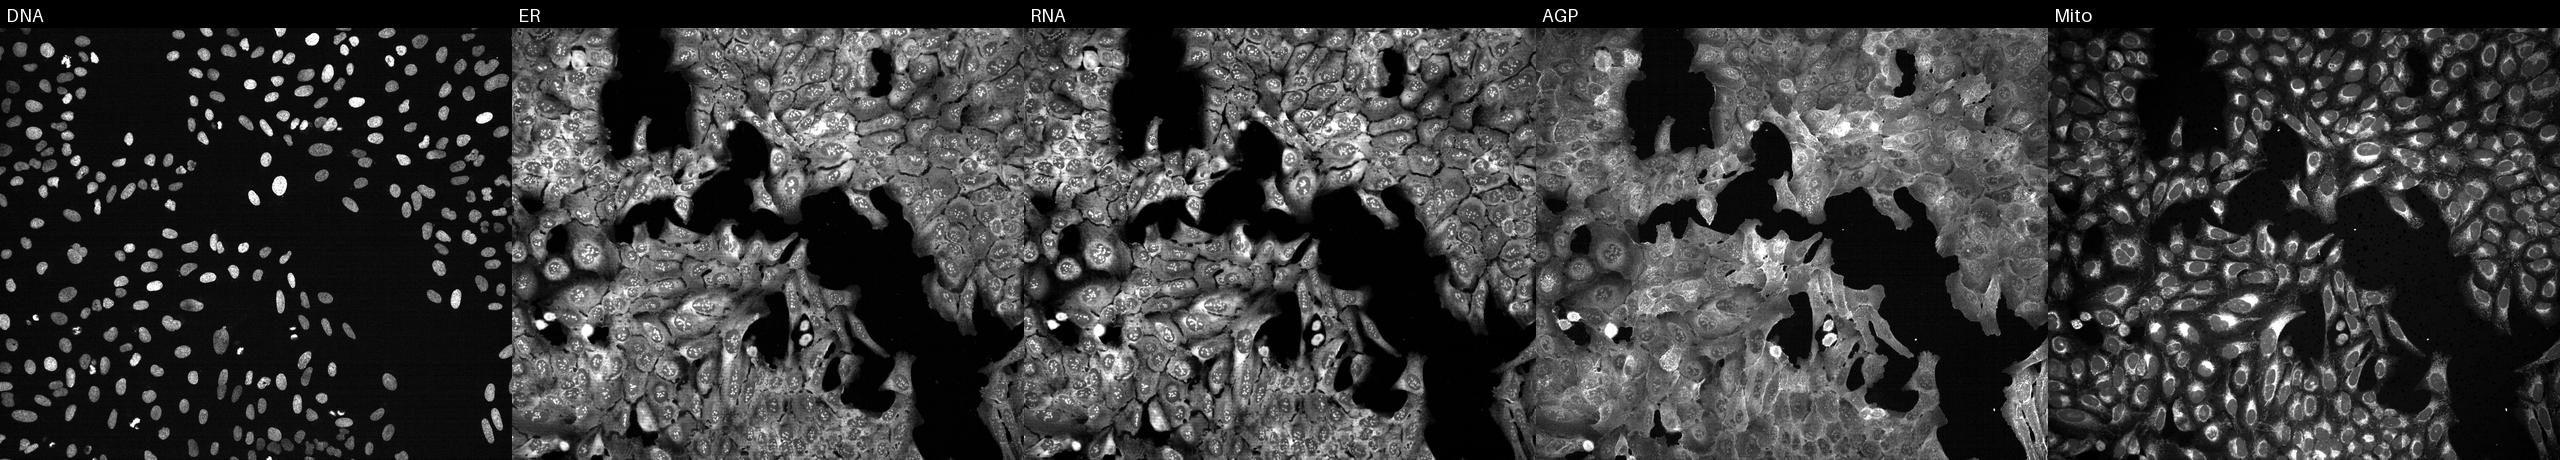
Panels show, left to right, Hoechst 33342, concanavalin A, SYTO 14, phalloidin and WGA, MitoTracker. U2OS osteosarcoma cells with SDS knocked out by CRISPR. Cell Painting assay, JUMP-CP dataset. Source 13, plate CP-CC9-R2-02, well C19.